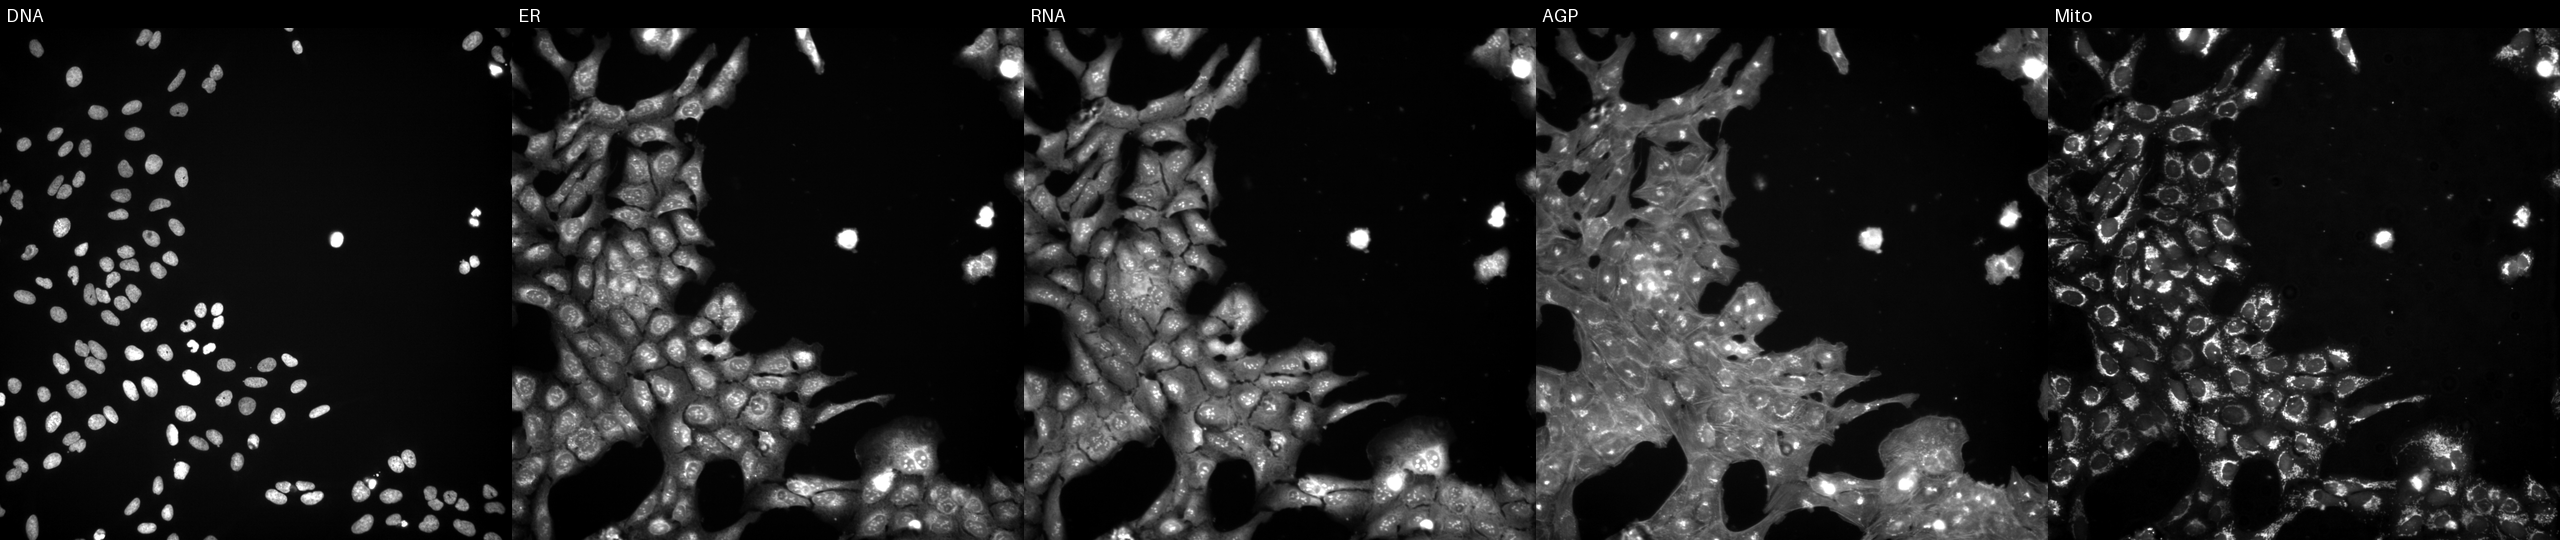
Five-channel Cell Painting image of U2OS cells perturbed with a small-molecule compound (InChIKey YPQAMABZRGBKAN-UHFFFAOYSA-N). From left to right: DNA (nuclei); ER (endoplasmic reticulum); RNA (nucleoli and cytoplasmic RNA); AGP (actin cytoskeleton, Golgi, and plasma membrane); Mito (mitochondria).